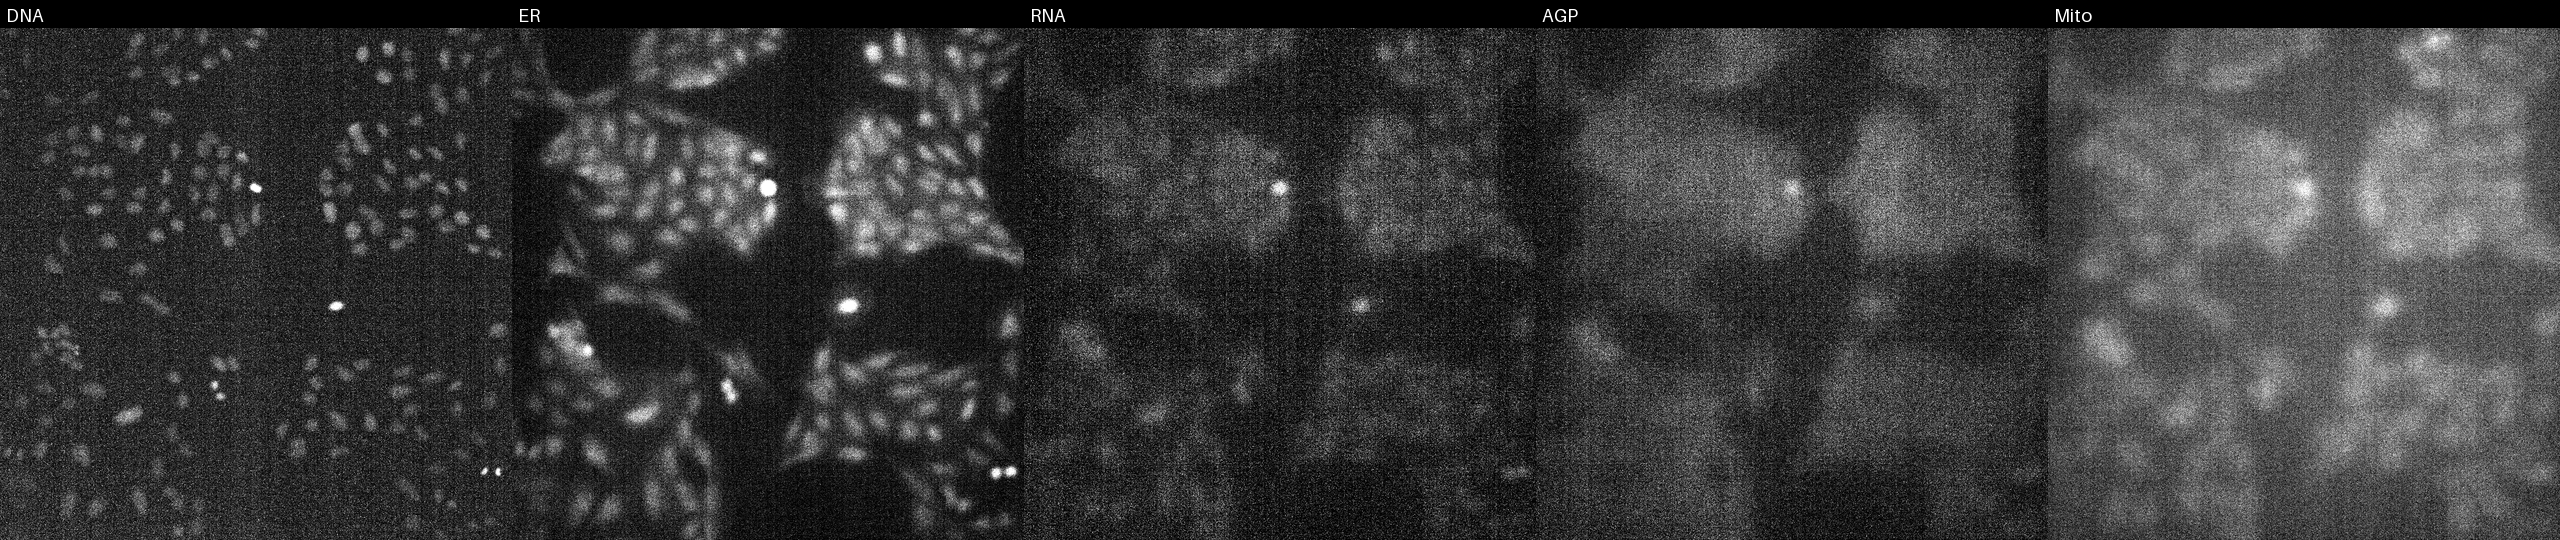
This image strip shows the five Cell Painting channels for a single field of U2OS cells perturbed with a small-molecule compound (InChIKey RONQPWQYDRPRGG-UHFFFAOYSA-N) (JUMP id JCP2022_079715). Panels show, left to right, DNA, ER, RNA, AGP, and Mito.